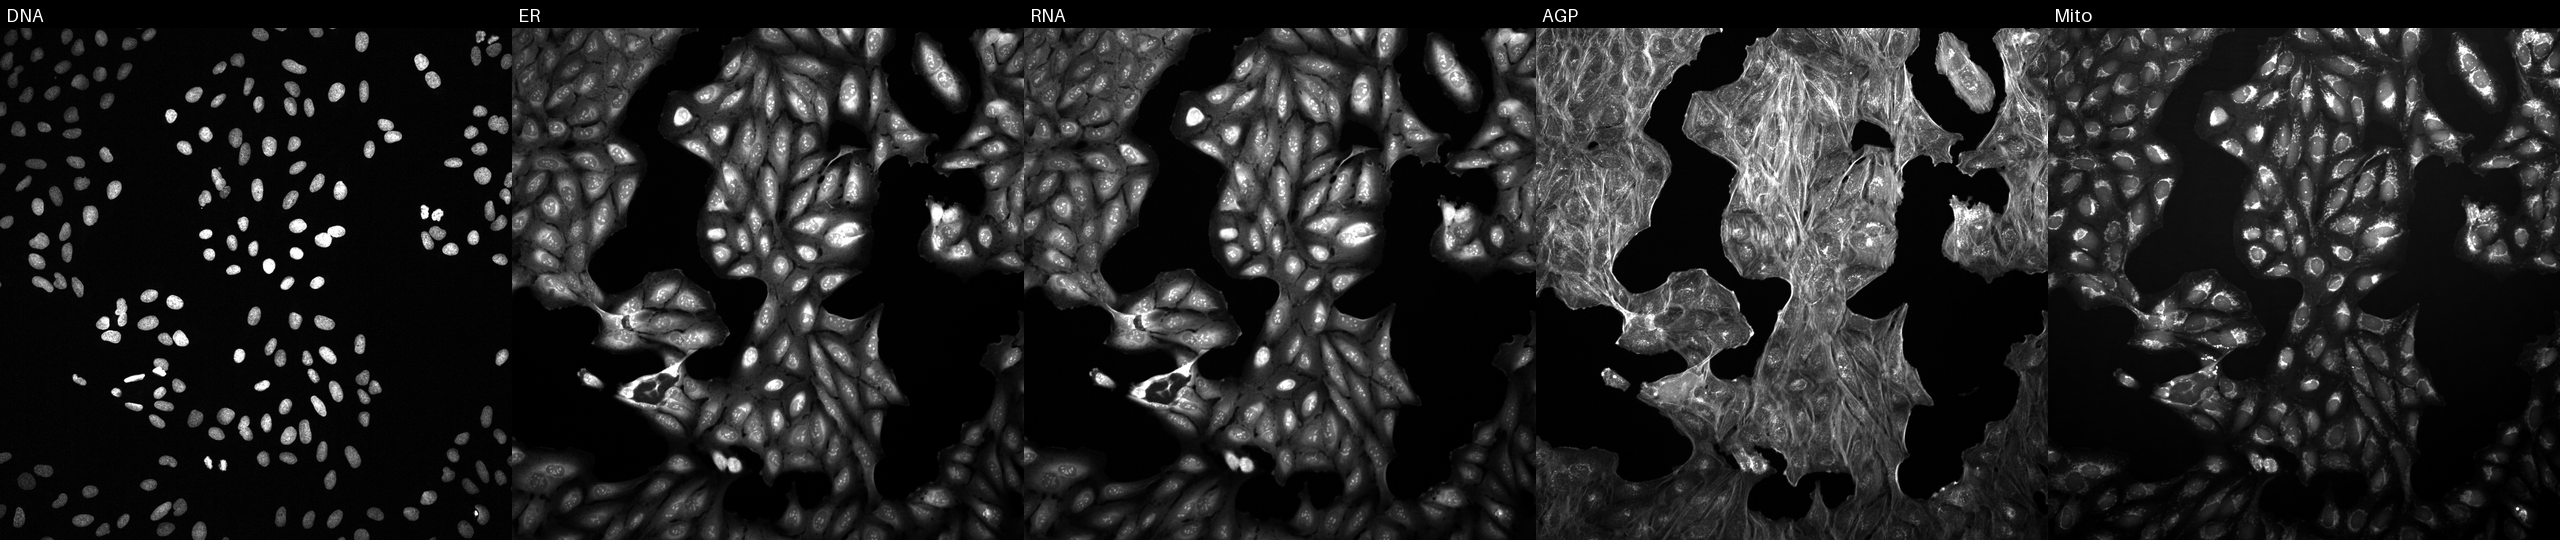
Five-channel Cell Painting image of U2OS cells exposed to a small-molecule compound (InChIKey VCKUSRYTPJJLNI-UHFFFAOYSA-N). The five panels, left to right, show DNA (nuclei); ER (endoplasmic reticulum); RNA (nucleoli and cytoplasmic RNA); AGP (actin cytoskeleton, Golgi, and plasma membrane); Mito (mitochondria). Source 2, plate 1053597936, well N24.